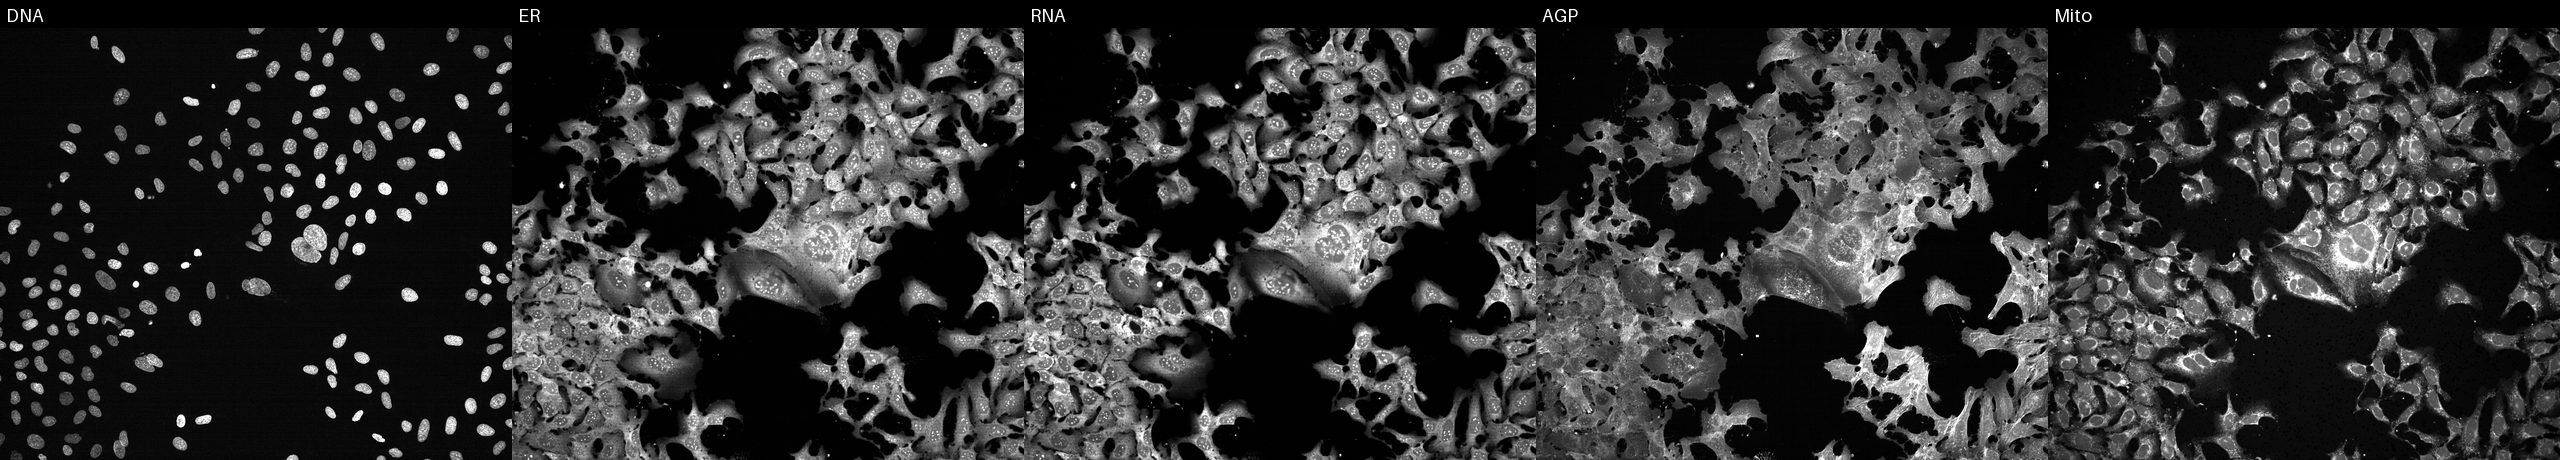
Channels (left→right): Hoechst 33342, concanavalin A, SYTO 14, phalloidin and WGA, MitoTracker. U2OS osteosarcoma cells treated with FK-866 (positive-control compound). Cell Painting assay, JUMP-CP dataset.